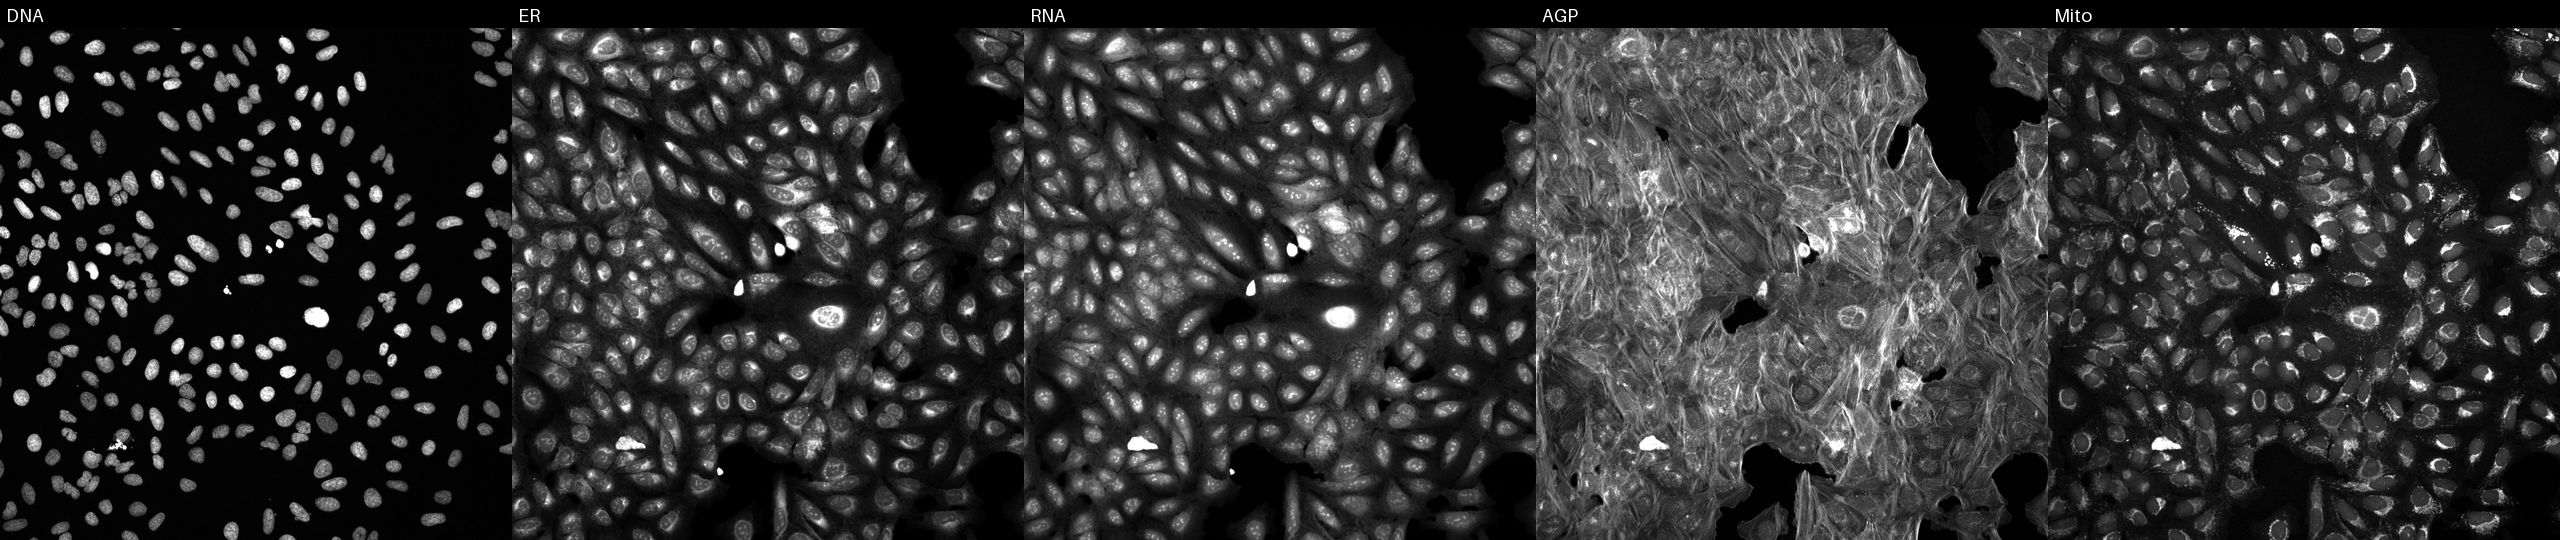
Five-channel Cell Painting image of U2OS cells treated with DMSO vehicle only (negative control) (JUMP id JCP2022_033924). From left to right: DNA, ER, RNA, AGP, and Mito. Source 6, plate 110000293082, well G02.